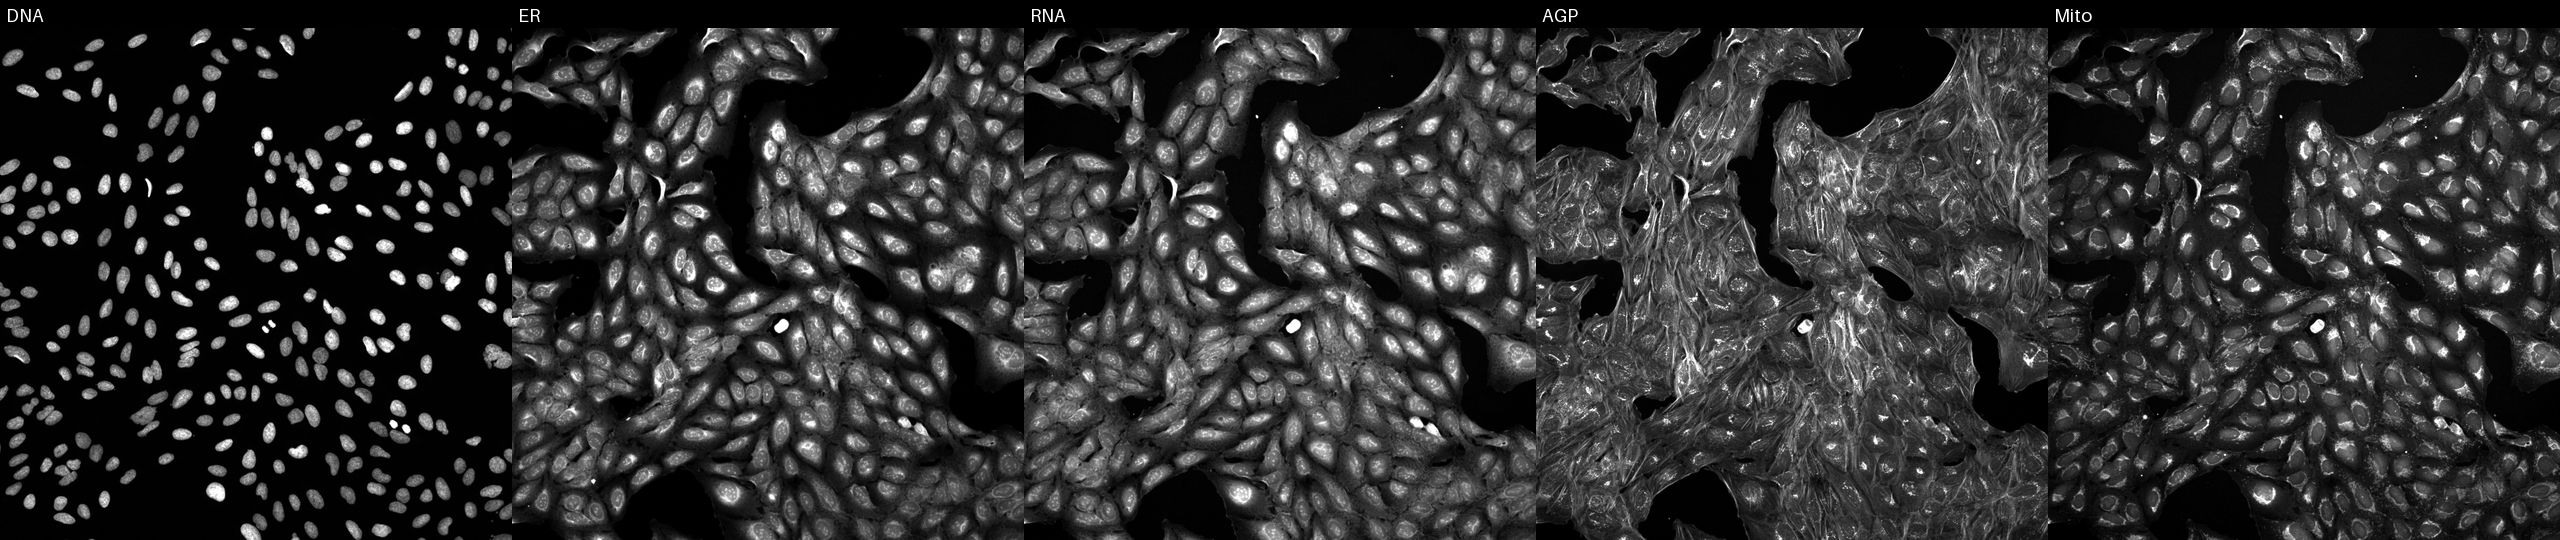
From left to right: Hoechst 33342, concanavalin A, SYTO 14, phalloidin and WGA, MitoTracker. U2OS osteosarcoma cells exposed to a small-molecule compound (InChIKey LLVZBTWPGQVVLW-UHFFFAOYSA-N). Cell Painting assay, JUMP-CP dataset. Source 5, plate ACPJUM051, well E12.